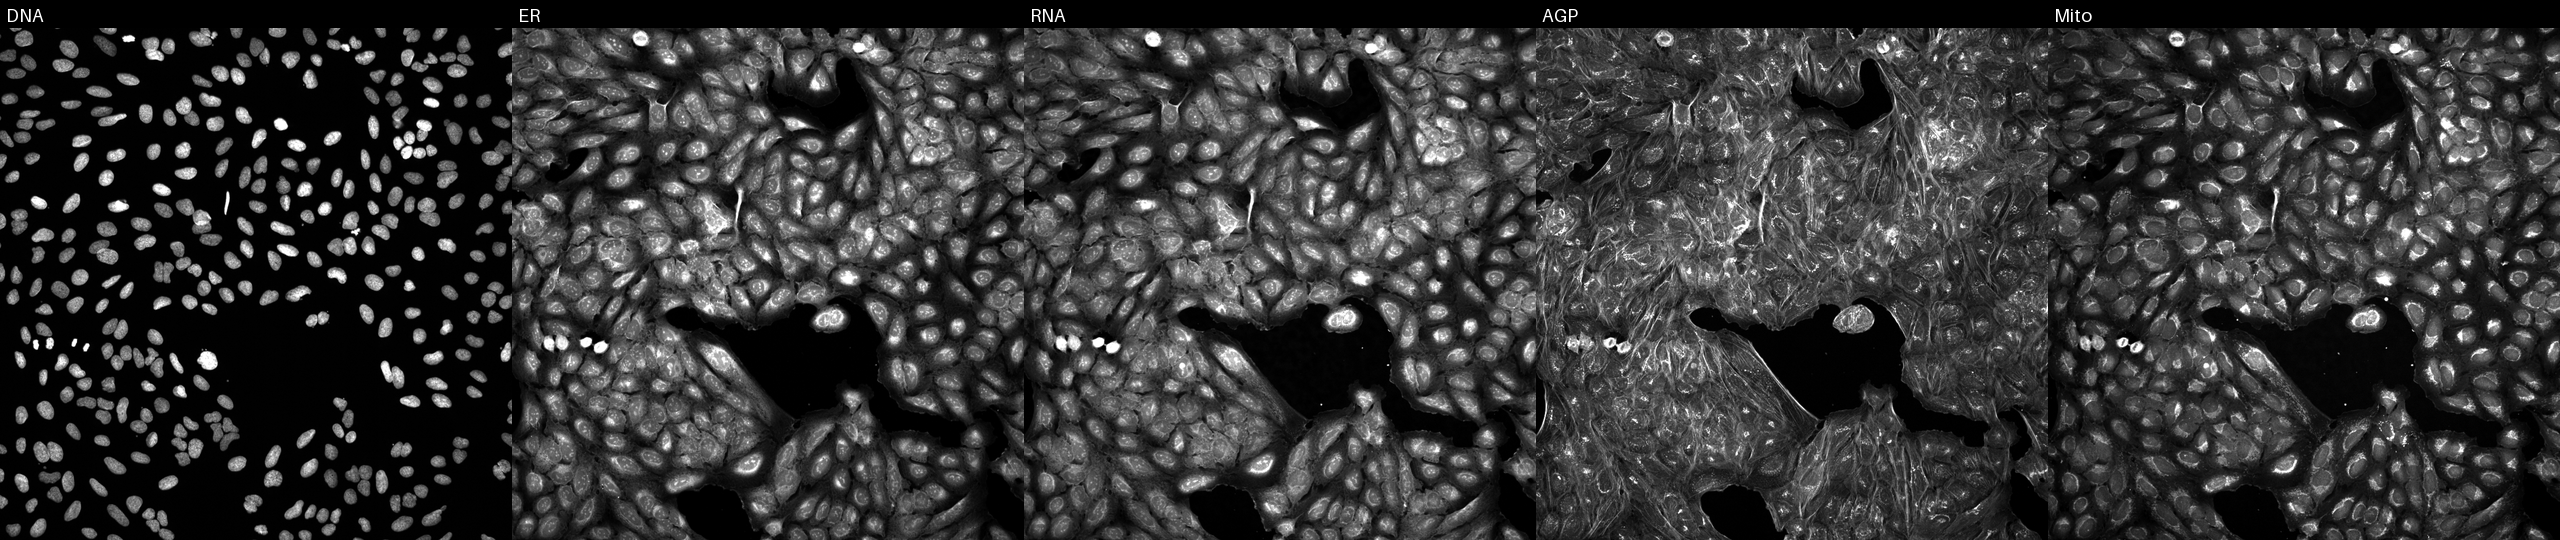
Panels show, left to right, DNA, ER, RNA, AGP, and Mito. U2OS osteosarcoma cells treated with a small-molecule compound (InChIKey HQOZBBOIMRYYQI-UHFFFAOYSA-N) [SMILES: Cn1ncc2c(N3CCCC3C(=O)Nc3cc(Cl)ccc3Cl)ncnc21]. Cell Painting assay, JUMP-CP dataset.